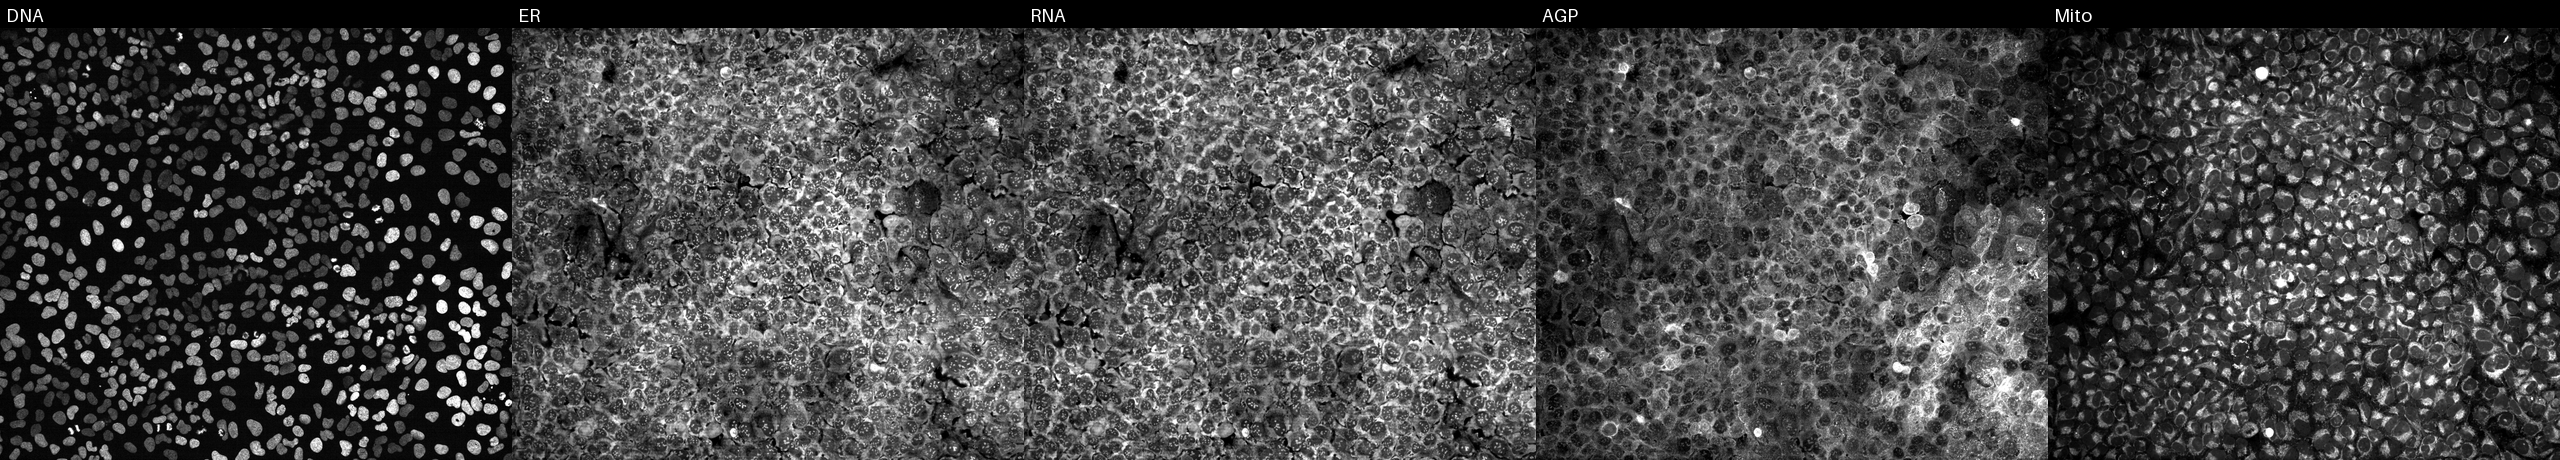
Five-channel Cell Painting image of U2OS cells treated with quinidine (positive-control compound) (JUMP id JCP2022_050797). Channels (left→right): DNA (nuclei); ER (endoplasmic reticulum); RNA (nucleoli and cytoplasmic RNA); AGP (actin cytoskeleton, Golgi, and plasma membrane); Mito (mitochondria). Source 13, plate CP-CC9-R4-03, well G01.